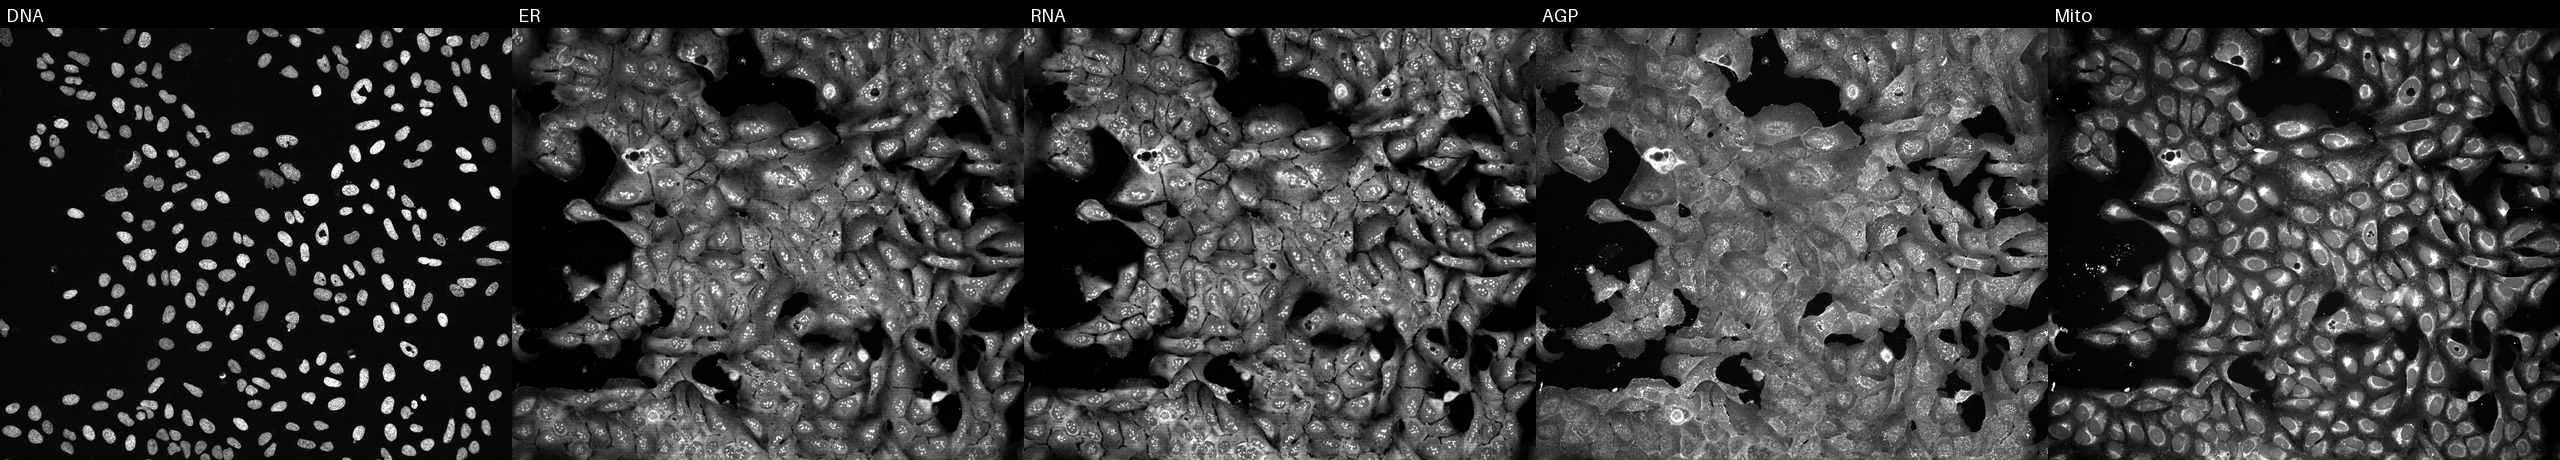
Five-channel Cell Painting image of U2OS cells following CRISPR knockout of ASF1A. The five panels, left to right, show DNA (nuclei); ER (endoplasmic reticulum); RNA (nucleoli and cytoplasmic RNA); AGP (actin cytoskeleton, Golgi, and plasma membrane); Mito (mitochondria).